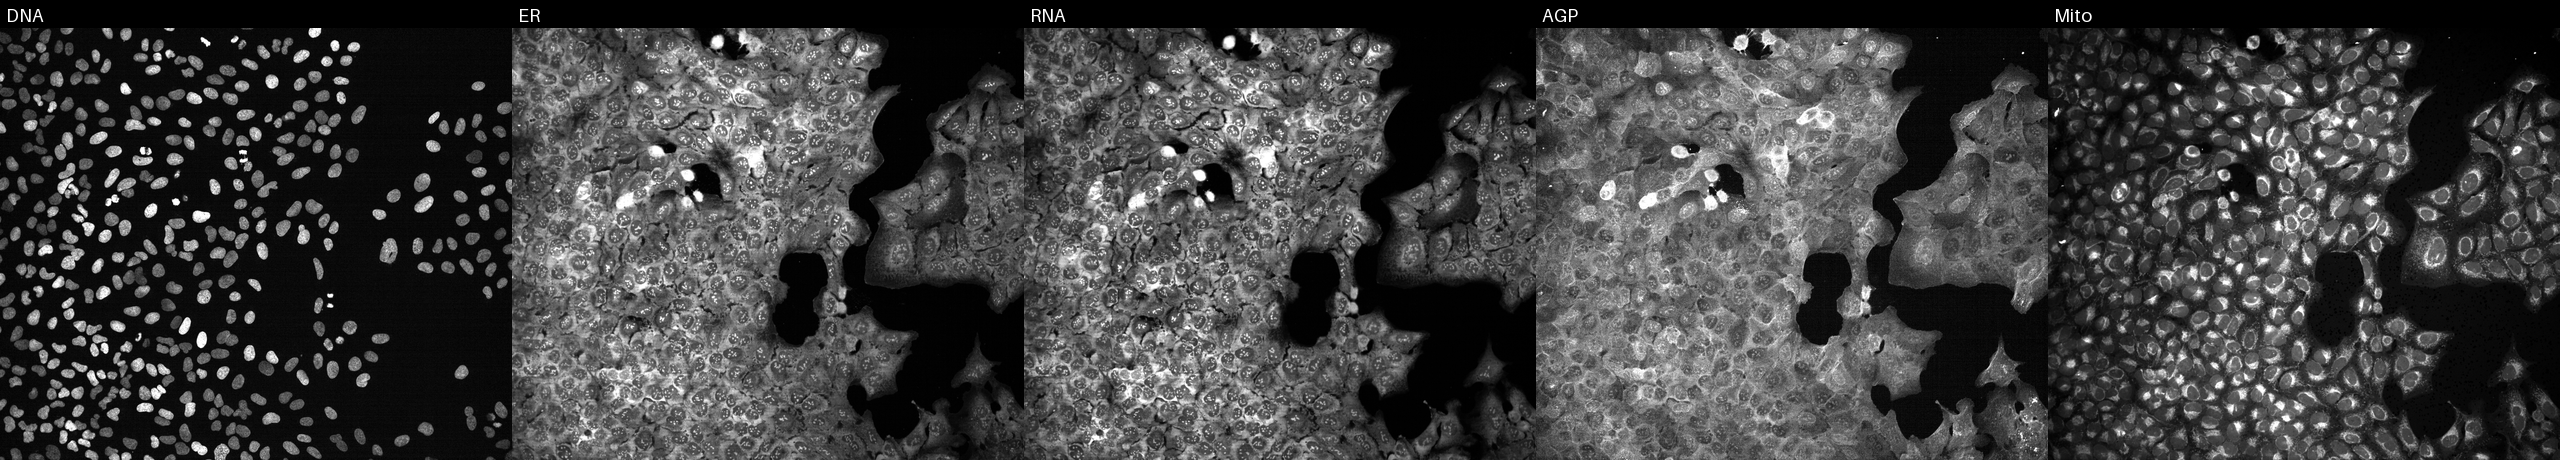
High-content fluorescence microscopy (Cell Painting). Cell line: U2OS. Perturbation: with no CRISPR guide (negative control) (JUMP id JCP2022_800001). Channels (left→right): DNA (nuclei); ER (endoplasmic reticulum); RNA (nucleoli and cytoplasmic RNA); AGP (actin cytoskeleton, Golgi, and plasma membrane); Mito (mitochondria).